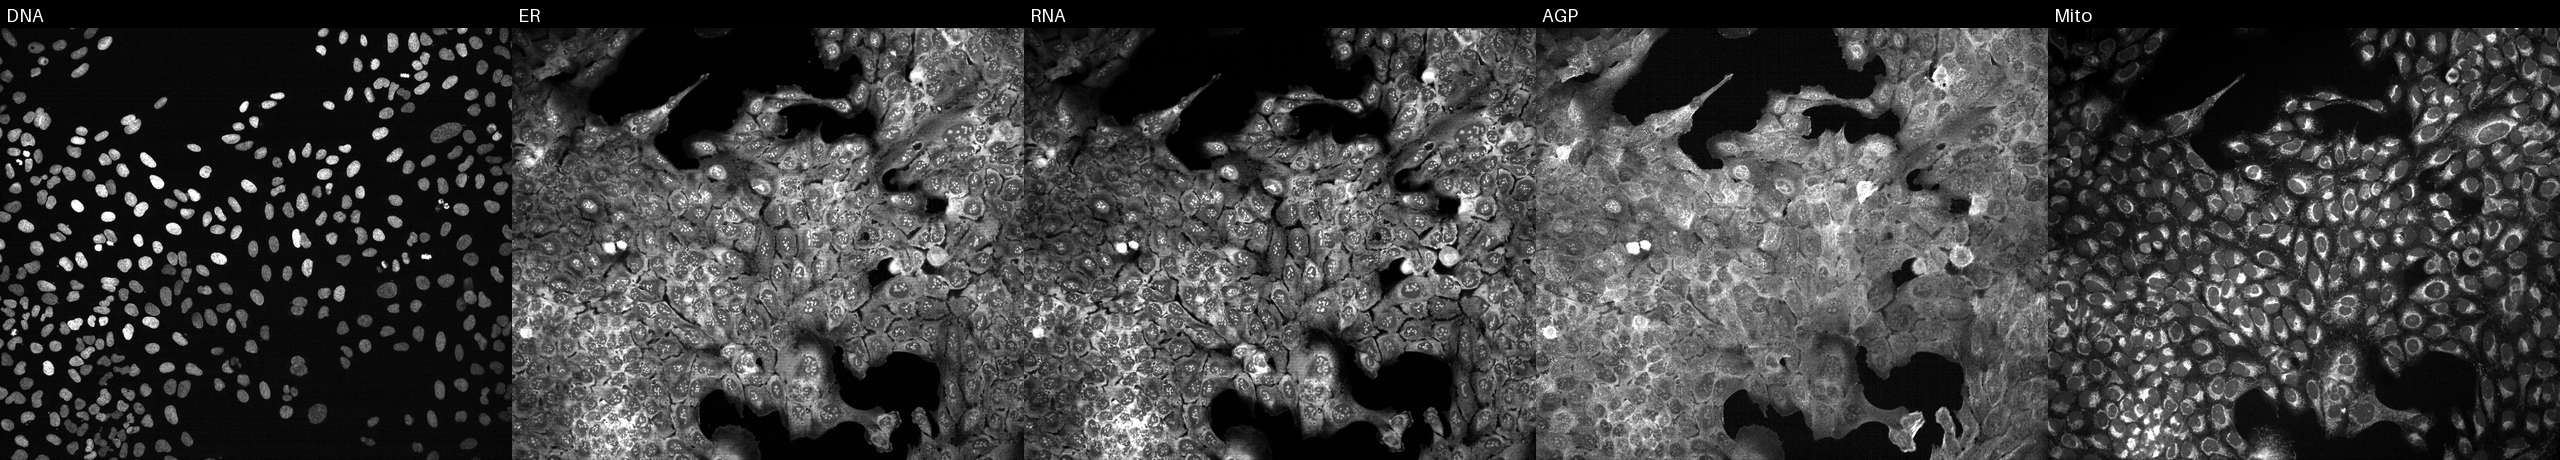
Panels show, left to right, Hoechst 33342, concanavalin A, SYTO 14, phalloidin and WGA, MitoTracker. U2OS osteosarcoma cells following CRISPR knockout of ACSS2 (JUMP id JCP2022_800149). Cell Painting assay, JUMP-CP dataset.